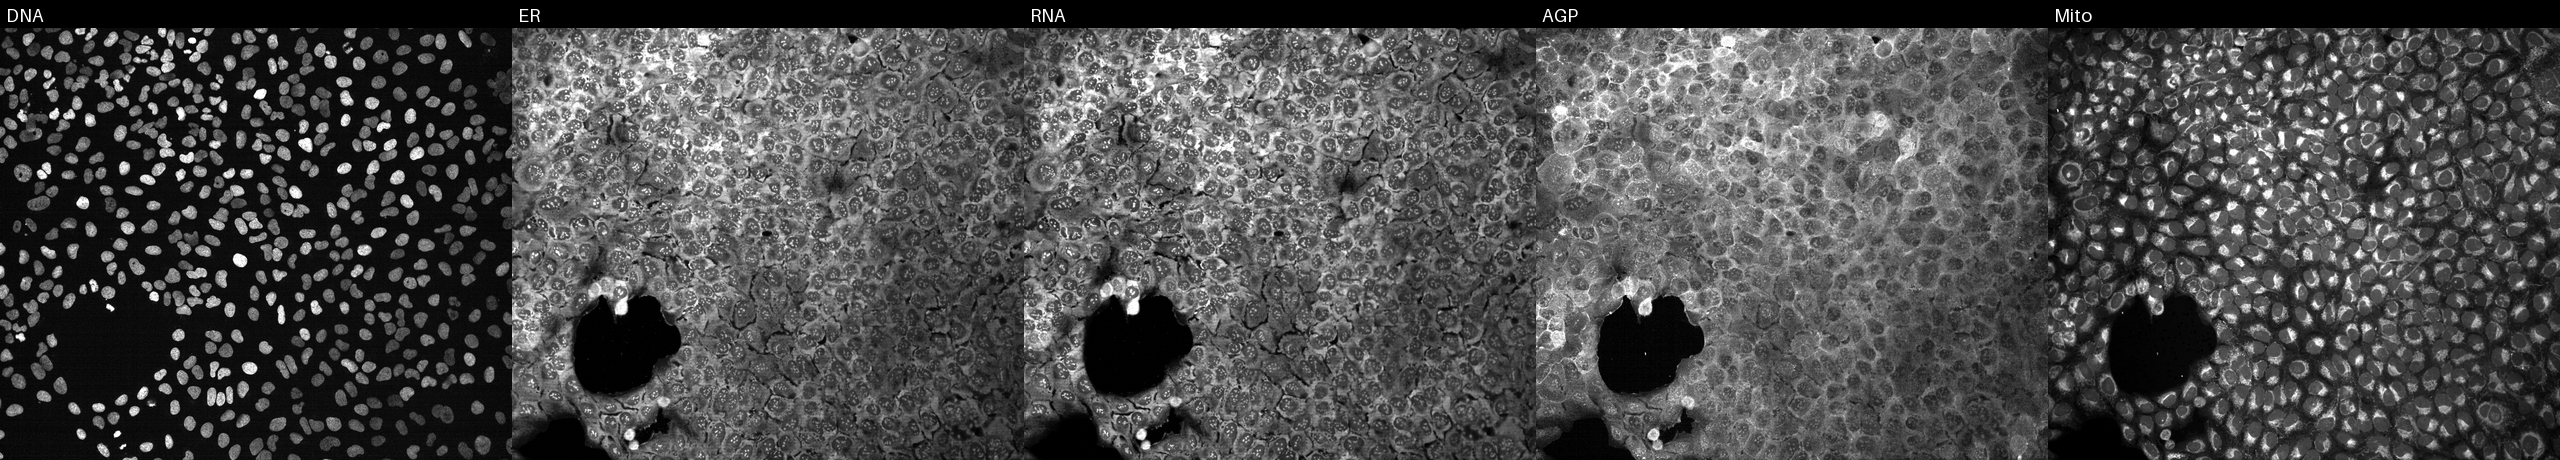
JUMP Cell Painting — CRISPR plate. U2OS cells with a non-targeting CRISPR guide (negative control). Panels show, left to right, Hoechst 33342, concanavalin A, SYTO 14, phalloidin and WGA, MitoTracker. Source 13, plate CP-CC9-R2-02, well I23.